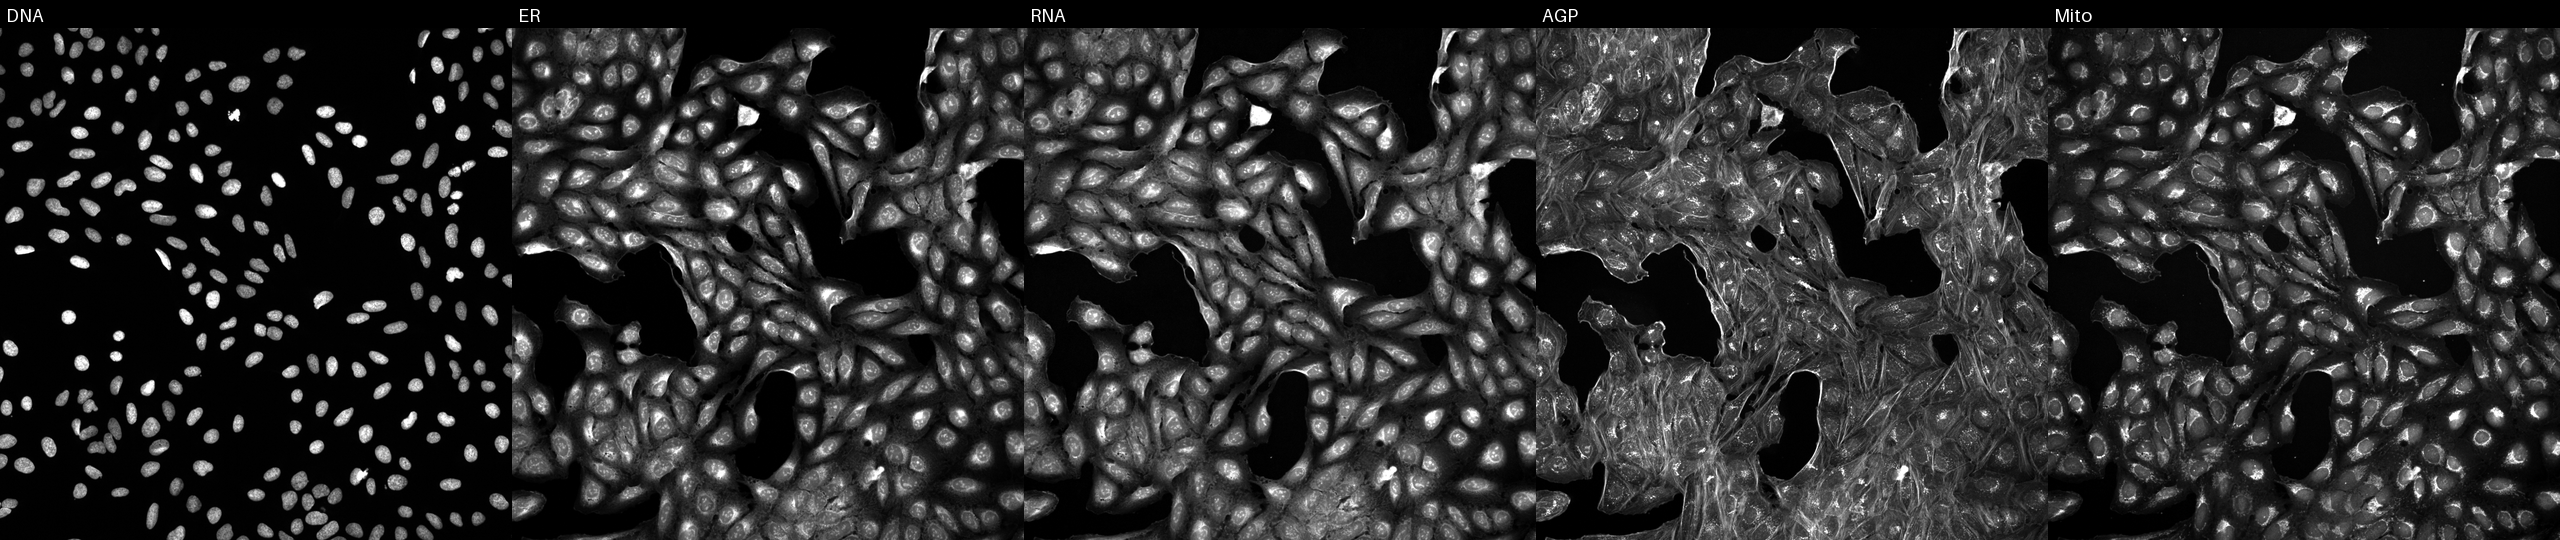
This image strip shows the five Cell Painting channels for a single field of U2OS cells treated with a small-molecule compound (InChIKey ODUOJXZPIYUATO-UHFFFAOYSA-N). Panels show, left to right, DNA (nuclei); ER (endoplasmic reticulum); RNA (nucleoli and cytoplasmic RNA); AGP (actin cytoskeleton, Golgi, and plasma membrane); Mito (mitochondria). Source 5, plate ACPJUM032, well F20.